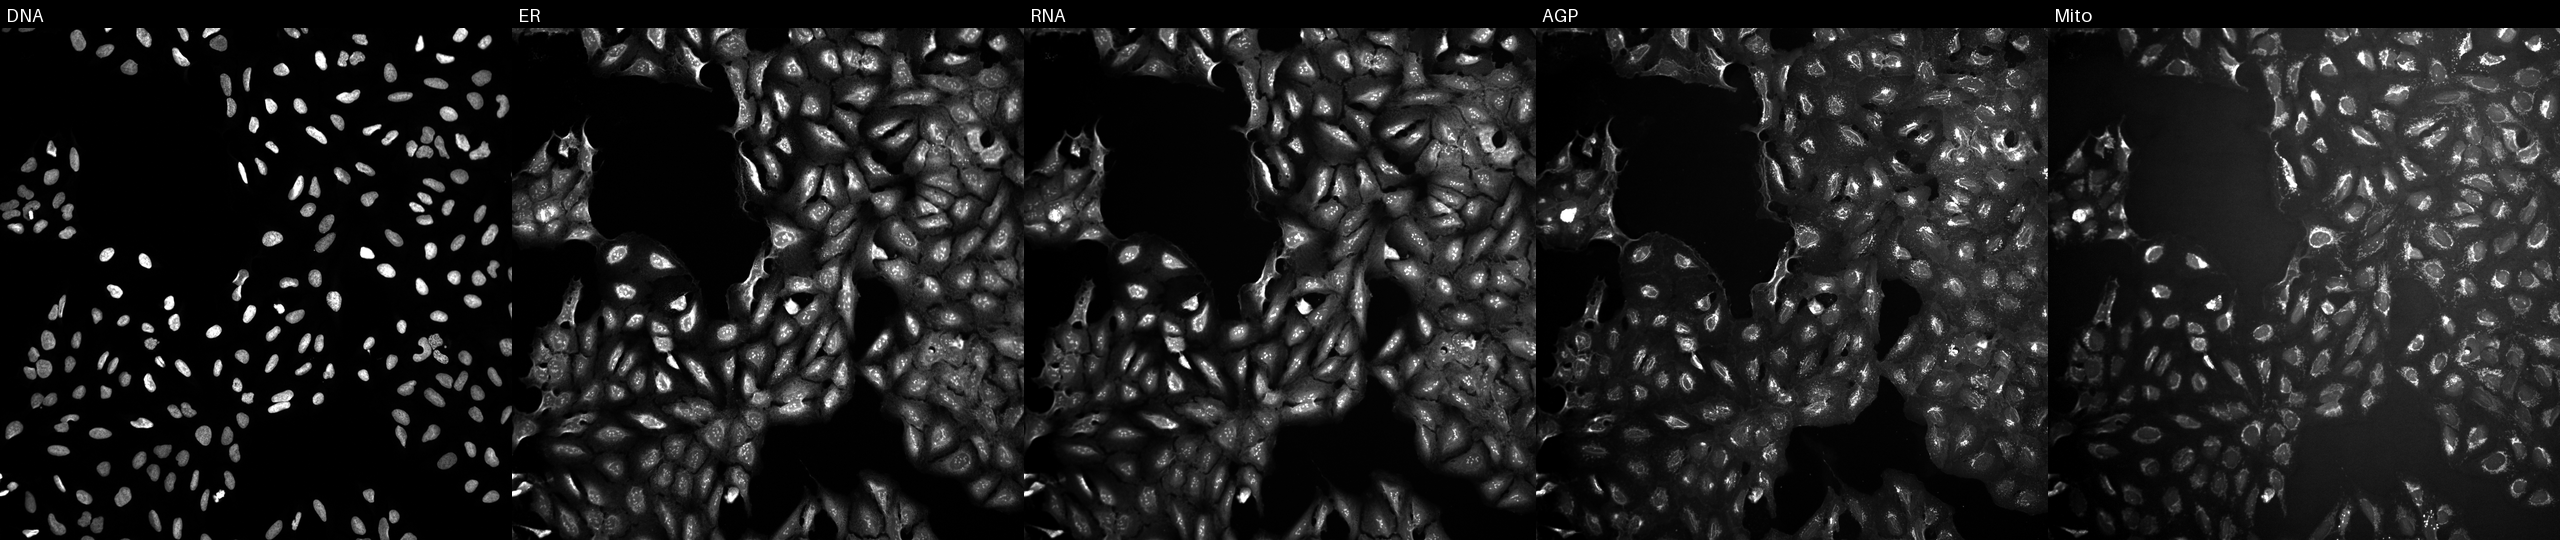
This image strip shows the five Cell Painting channels for a single field of U2OS cells treated with a small-molecule compound (InChIKey MXJWRABVEGLYDG-UHFFFAOYSA-N). Panels show, left to right, Hoechst 33342, concanavalin A, SYTO 14, phalloidin and WGA, MitoTracker. Source 10, plate Dest210803-153958, well I21.